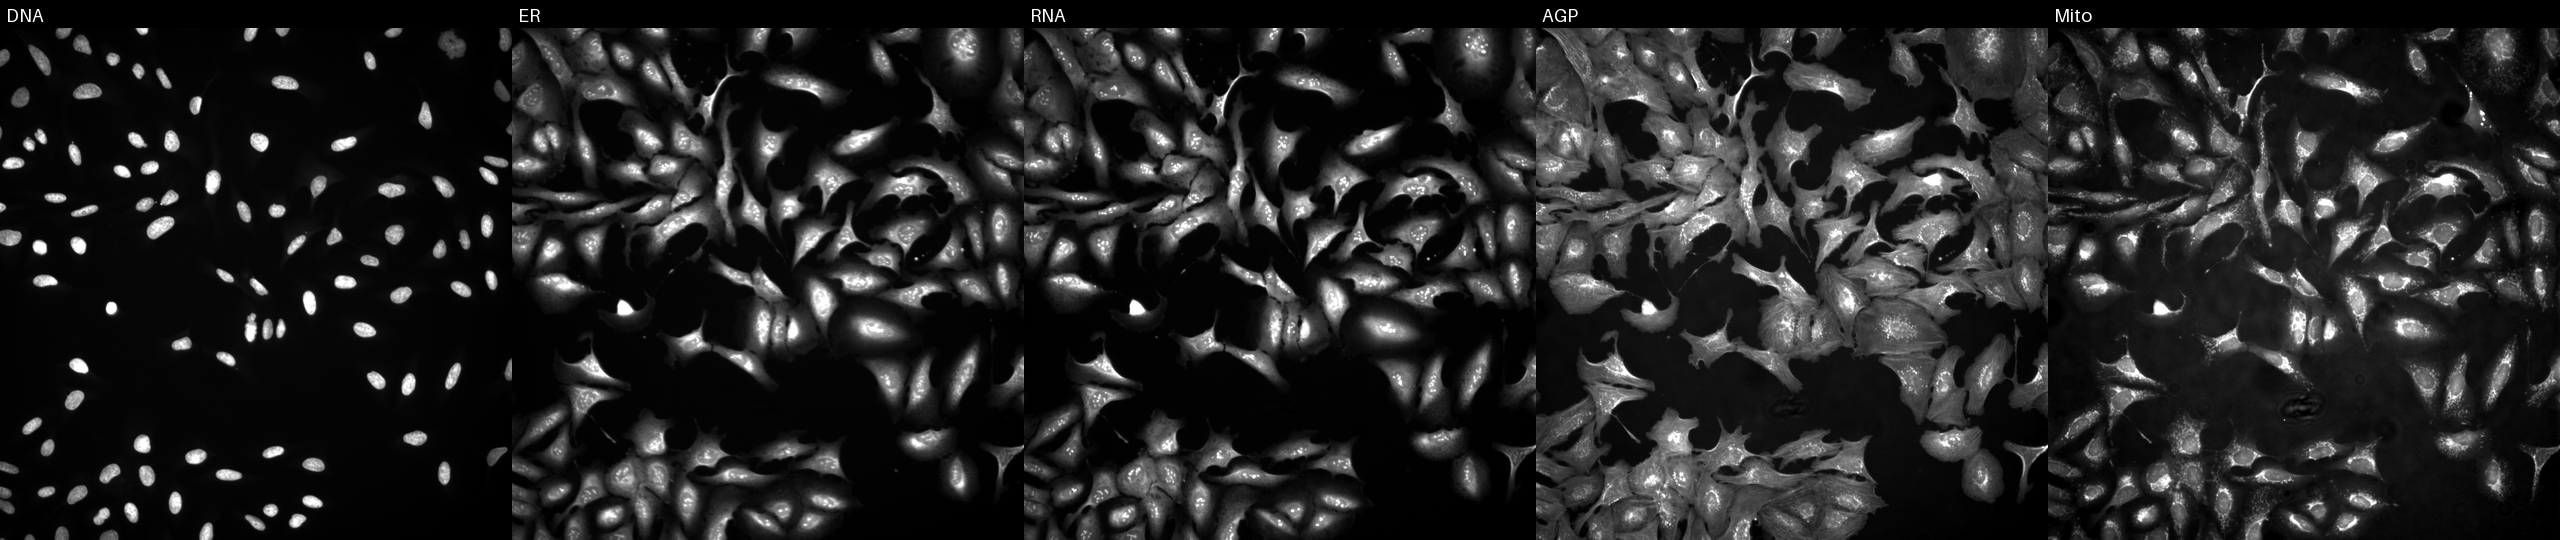
JUMP Cell Painting — ORF plate. U2OS cells expressing BFP (ORF negative control). Panels show, left to right, DNA (nuclei); ER (endoplasmic reticulum); RNA (nucleoli and cytoplasmic RNA); AGP (actin cytoskeleton, Golgi, and plasma membrane); Mito (mitochondria). Source 4, plate BR00123945, well L09.